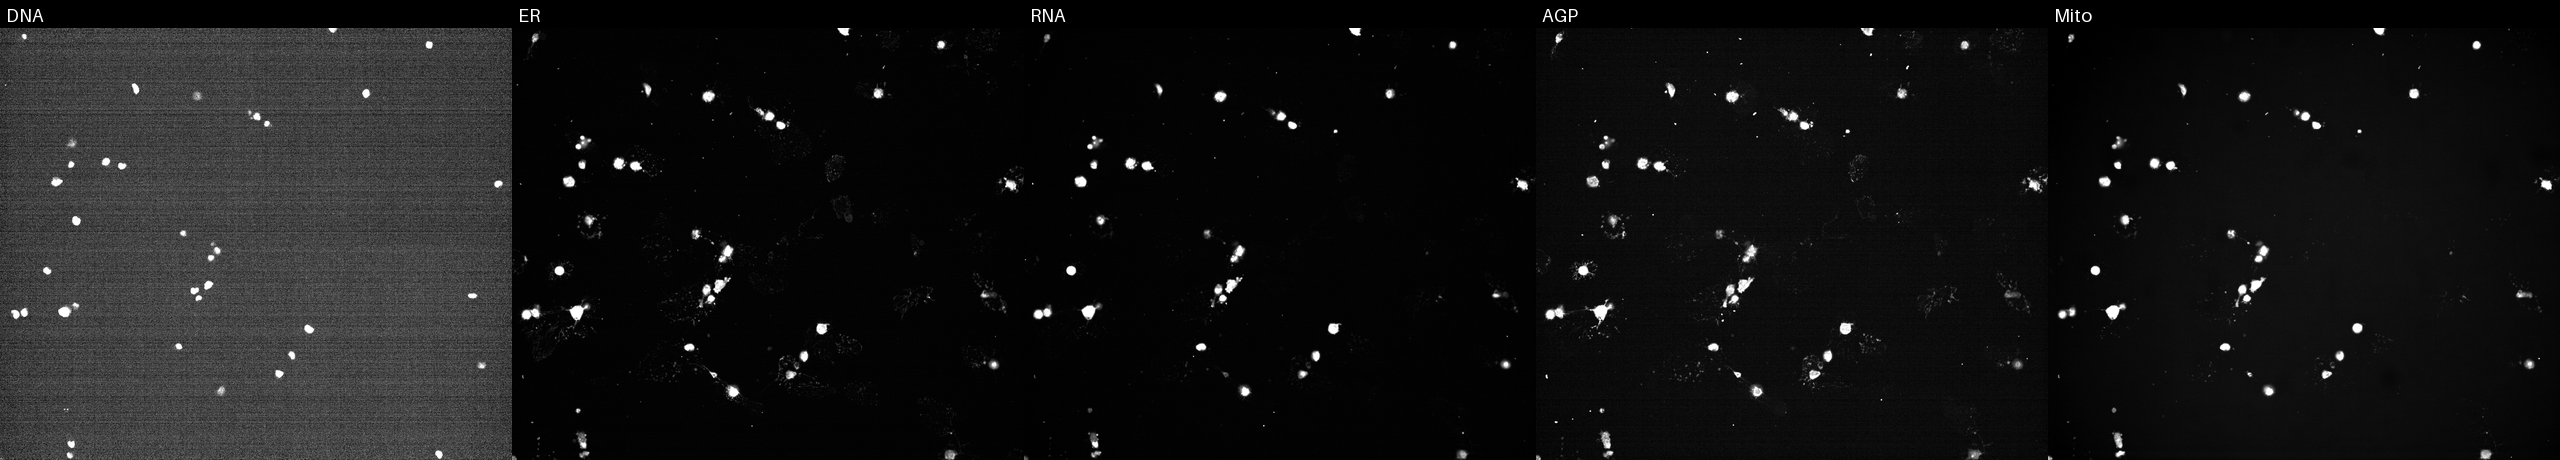
Five-channel Cell Painting image of U2OS cells perturbed with a small-molecule compound [SMILES: Cc1ccc(C=C2CNCC(=Cc3ccc(C)cc3)C2=O)cc1]. The five panels, left to right, show Hoechst 33342, concanavalin A, SYTO 14, phalloidin and WGA, MitoTracker. Source 7, plate CP3-SC1-25, well G18.